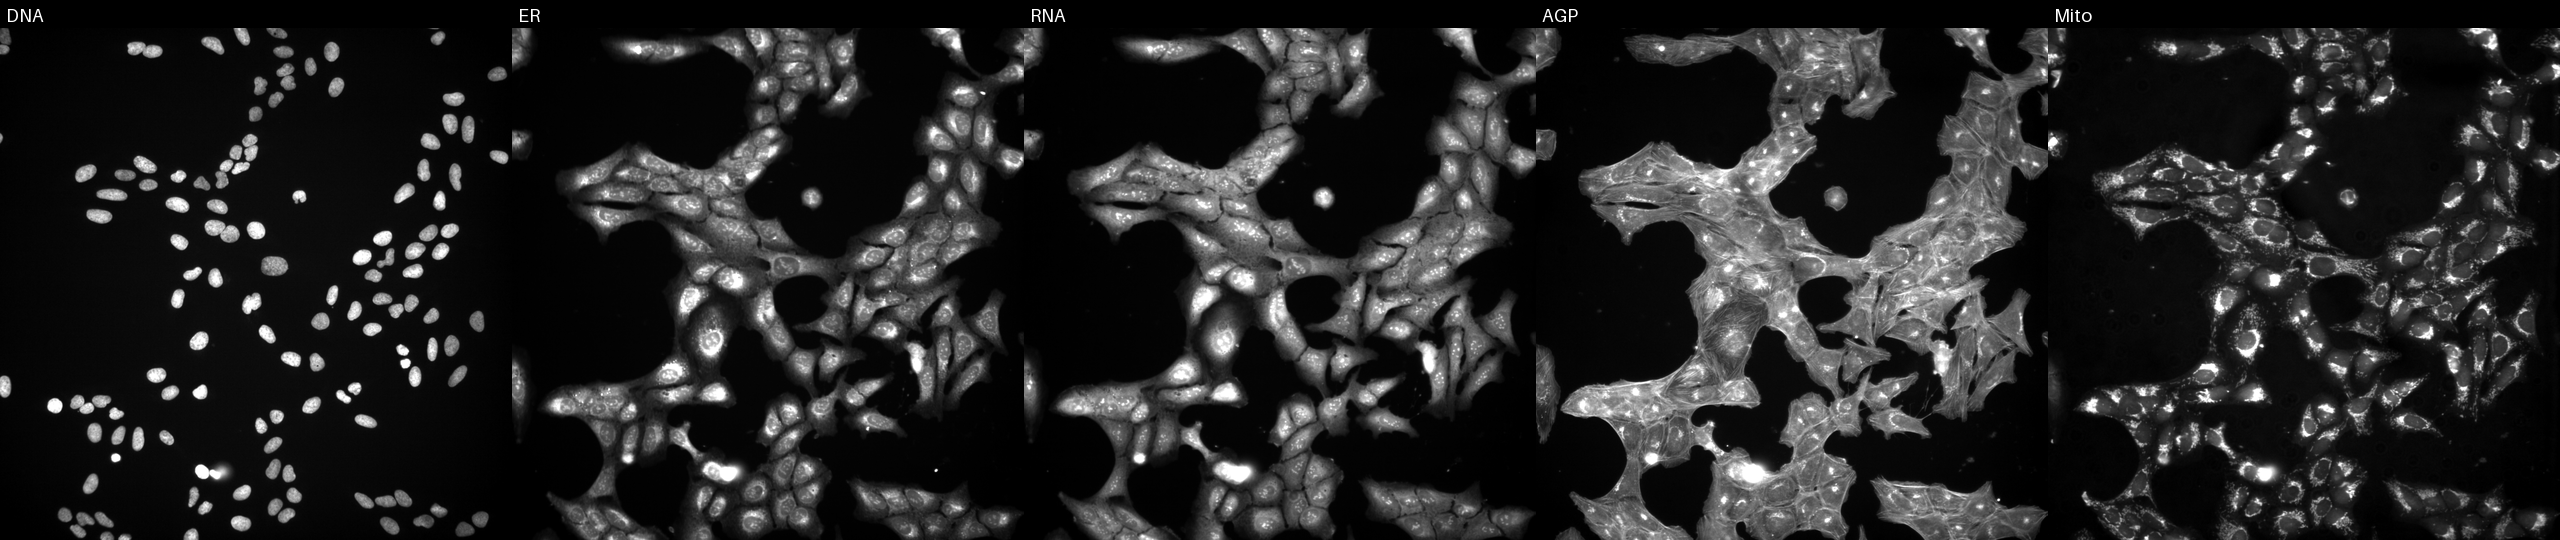
JUMP Cell Painting — TARGET2 plate. U2OS cells treated with a small-molecule compound (InChIKey WXPNDRBBWZMPQG-UHFFFAOYSA-N) (JUMP id JCP2022_101857). The five panels, left to right, show DNA (nuclei); ER (endoplasmic reticulum); RNA (nucleoli and cytoplasmic RNA); AGP (actin cytoskeleton, Golgi, and plasma membrane); Mito (mitochondria).